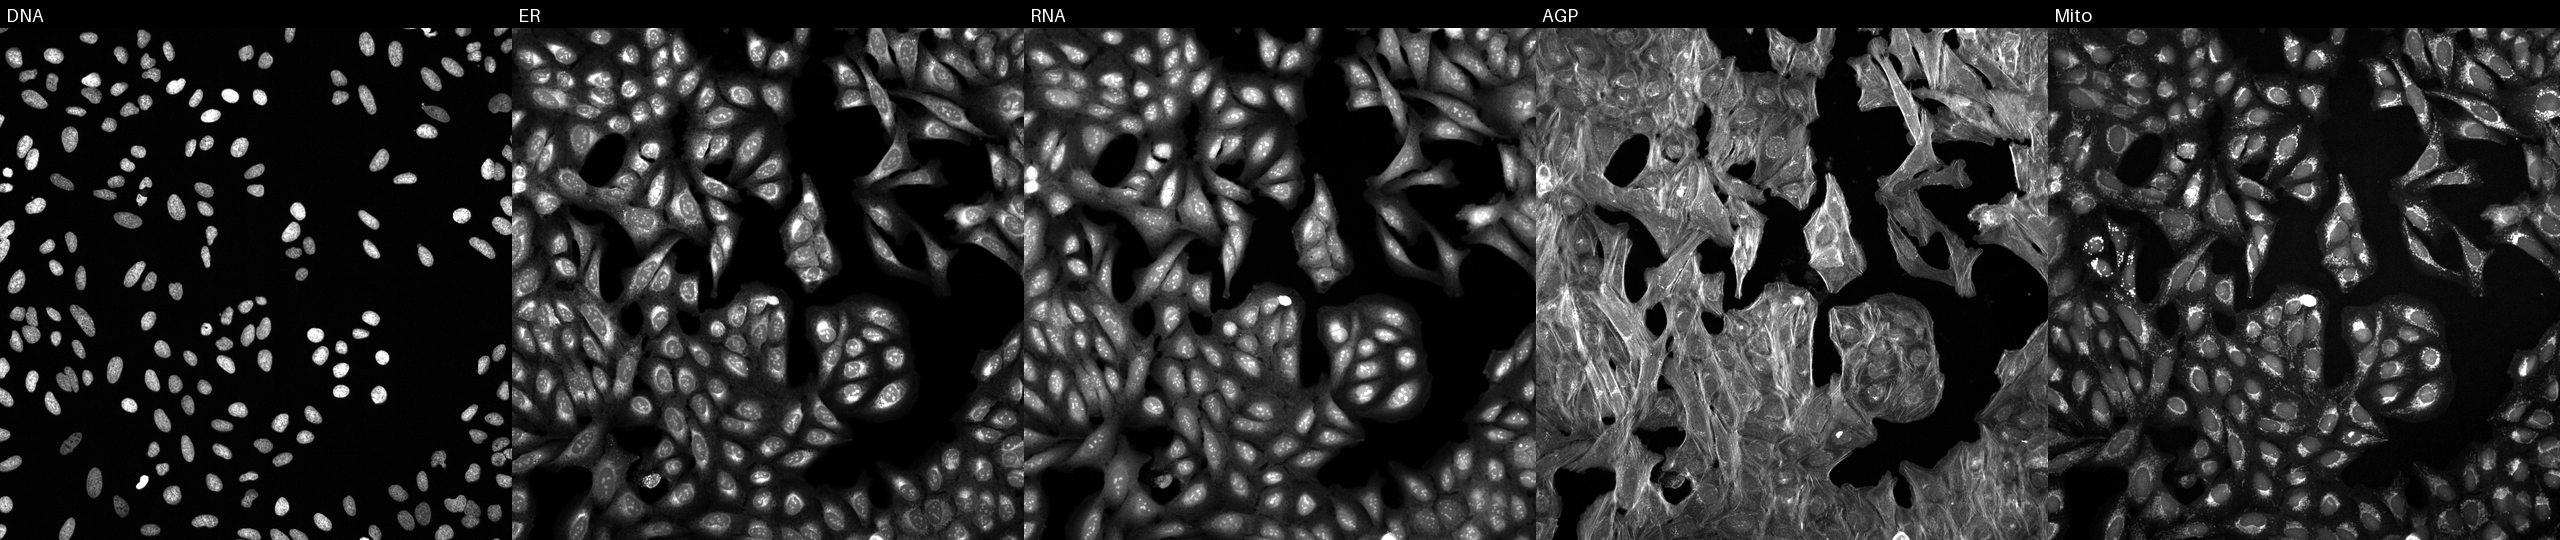
Five-channel Cell Painting image of U2OS cells exposed to a small-molecule compound (JUMP id JCP2022_067426). The five panels, left to right, show DNA, ER, RNA, AGP, and Mito.